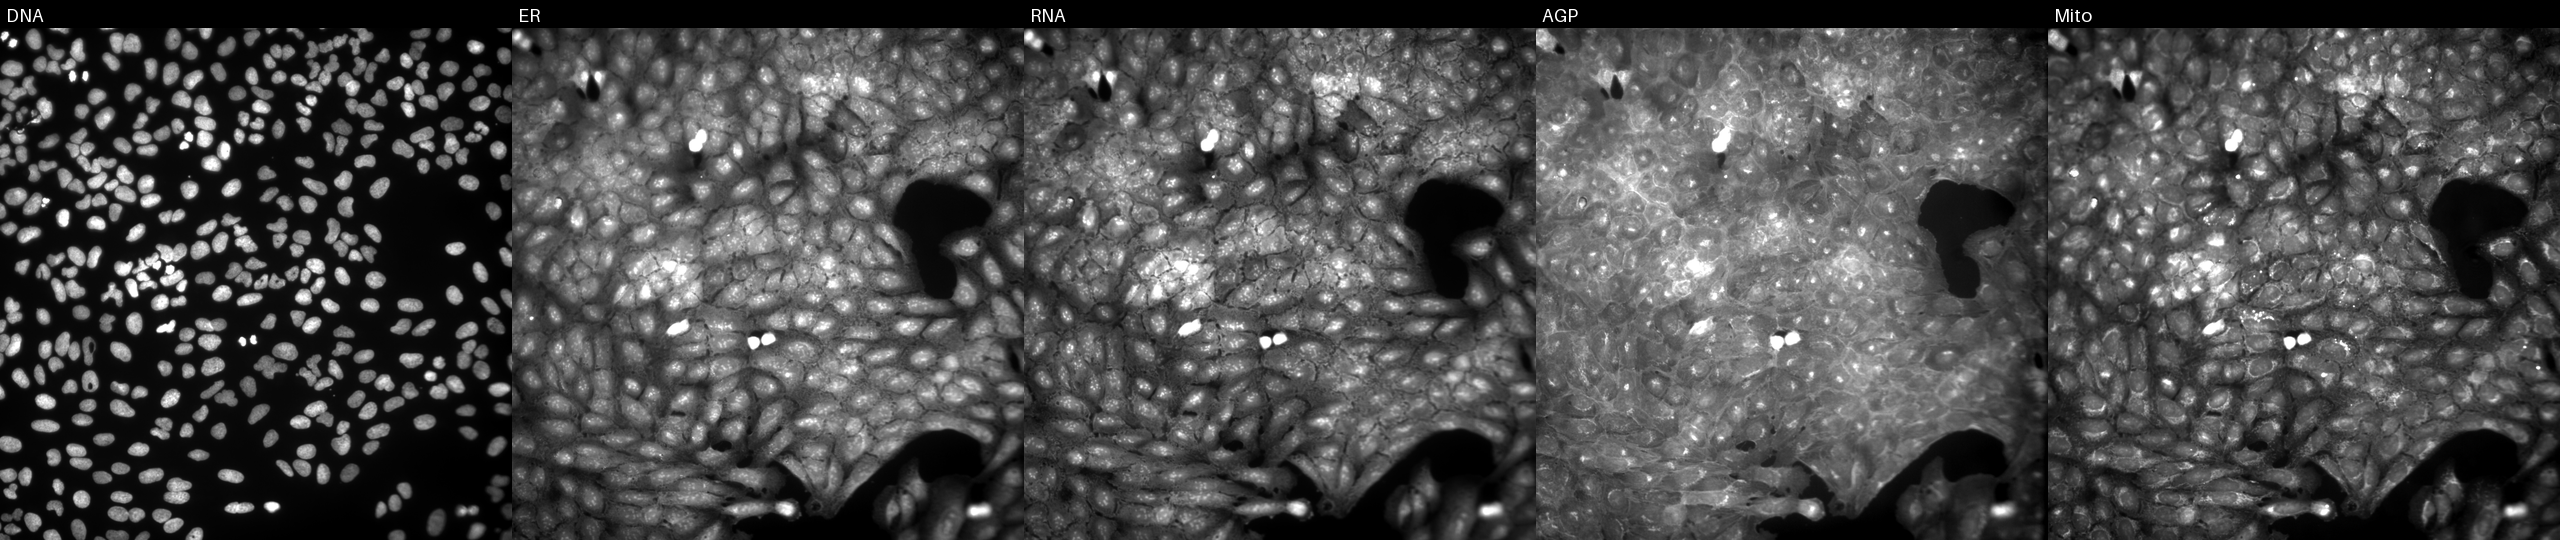
The five panels, left to right, show Hoechst 33342, concanavalin A, SYTO 14, phalloidin and WGA, MitoTracker. U2OS osteosarcoma cells treated with DMSO vehicle only (negative control). Cell Painting assay, JUMP-CP dataset. Source 9, plate GR00003381, well Z47.